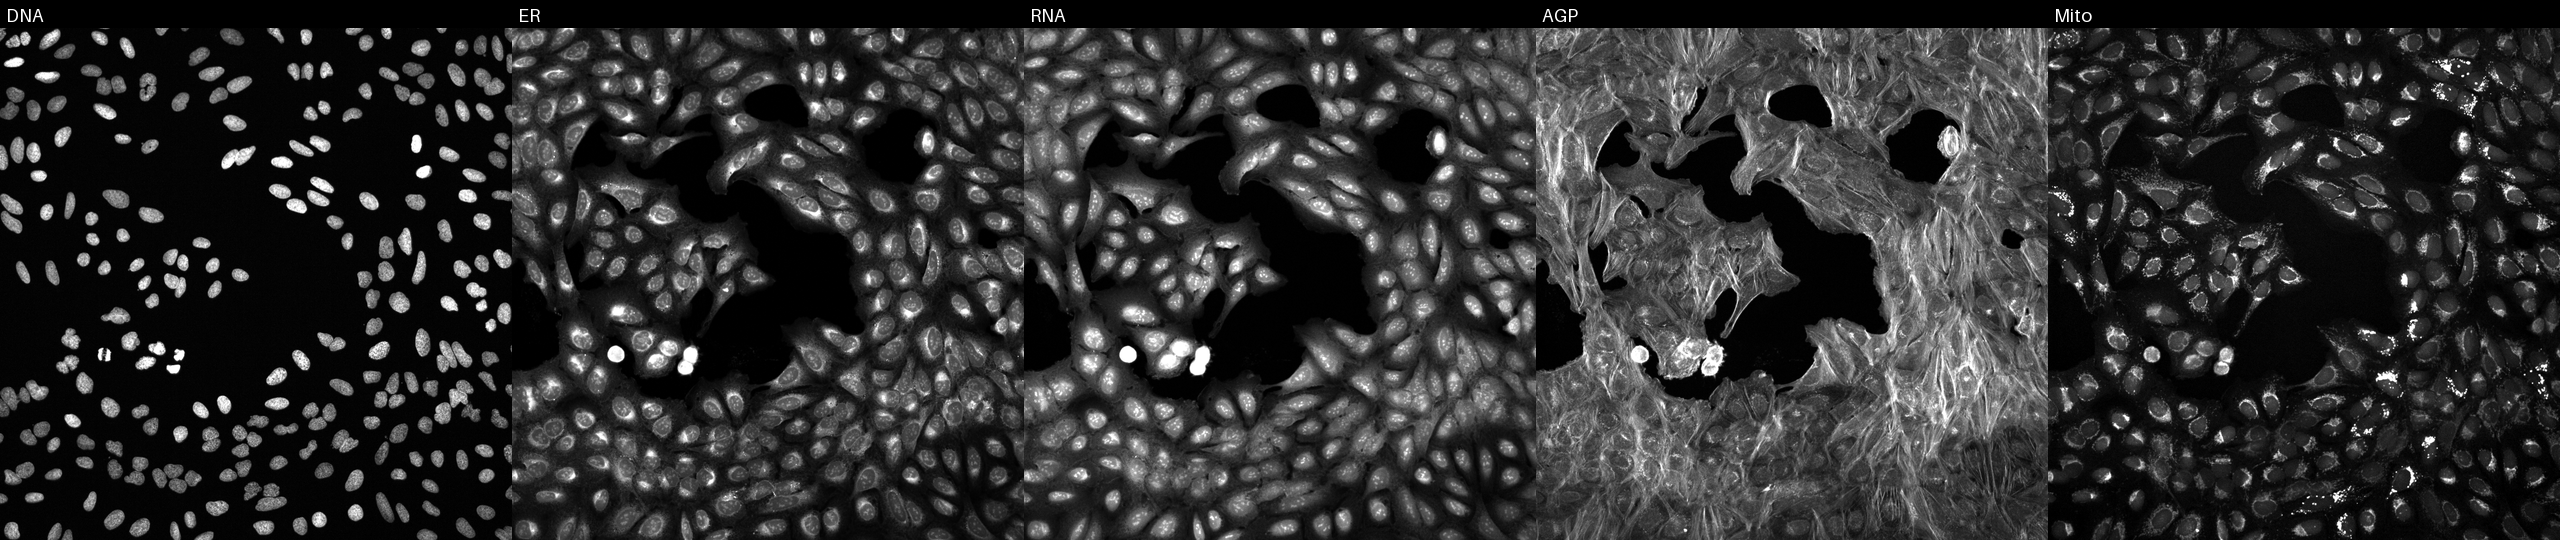
High-content fluorescence microscopy (Cell Painting). Cell line: U2OS. Perturbation: treated with DMSO vehicle only (negative control). Channels (left→right): Hoechst 33342, concanavalin A, SYTO 14, phalloidin and WGA, MitoTracker.